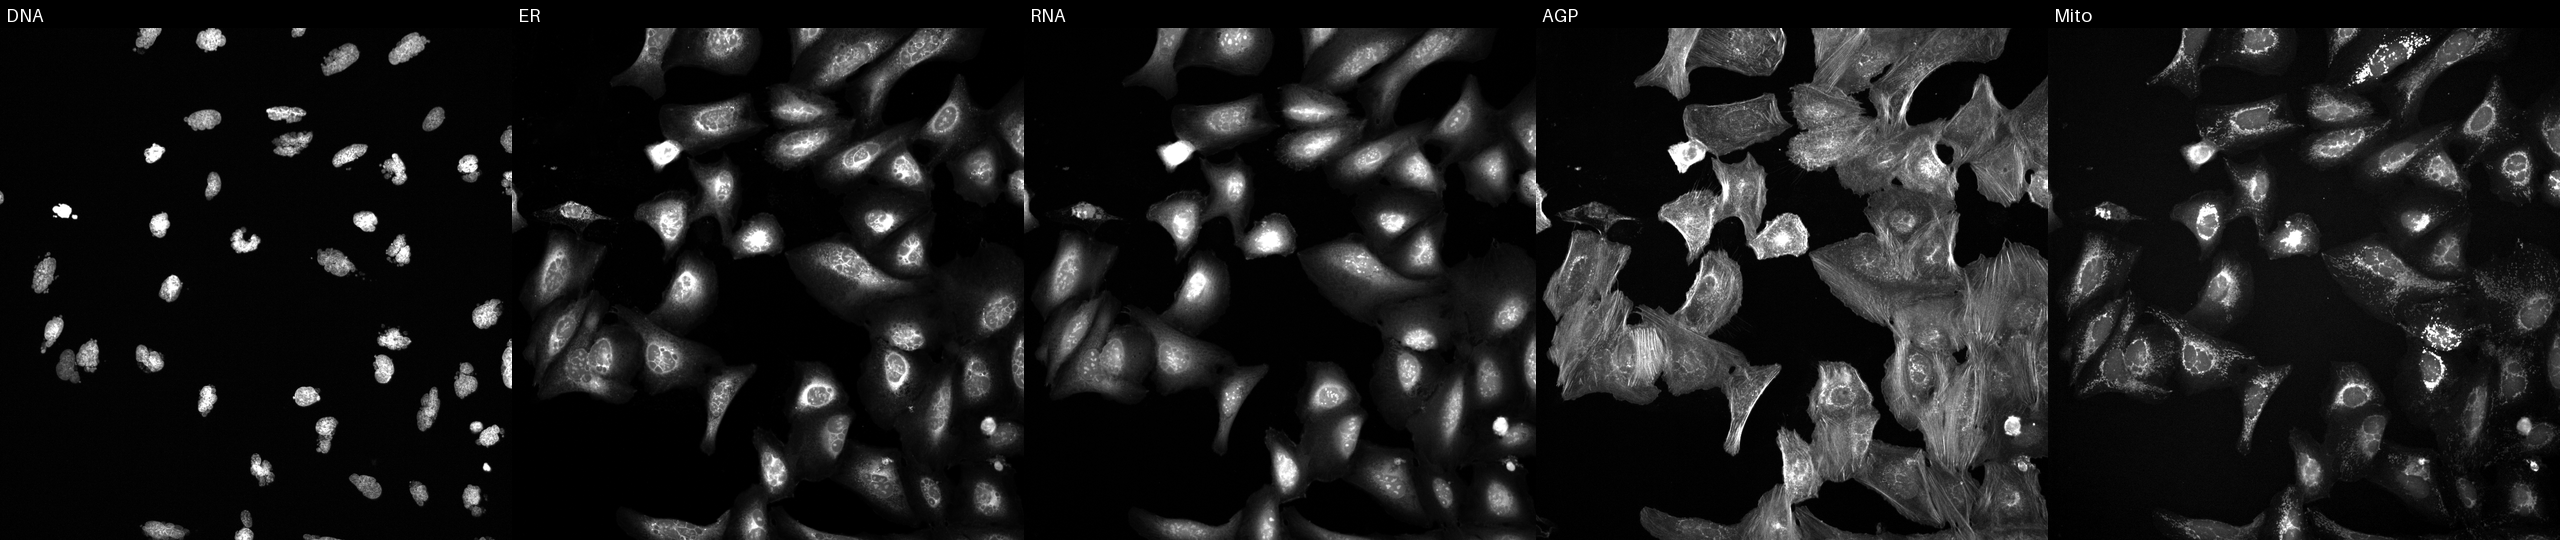
U2OS cells, Cell Painting assay, exposed to the positive-control compound AMG900. From left to right: DNA (nuclei); ER (endoplasmic reticulum); RNA (nucleoli and cytoplasmic RNA); AGP (actin cytoskeleton, Golgi, and plasma membrane); Mito (mitochondria). Each panel is percentile-stretched 16-bit fluorescence.